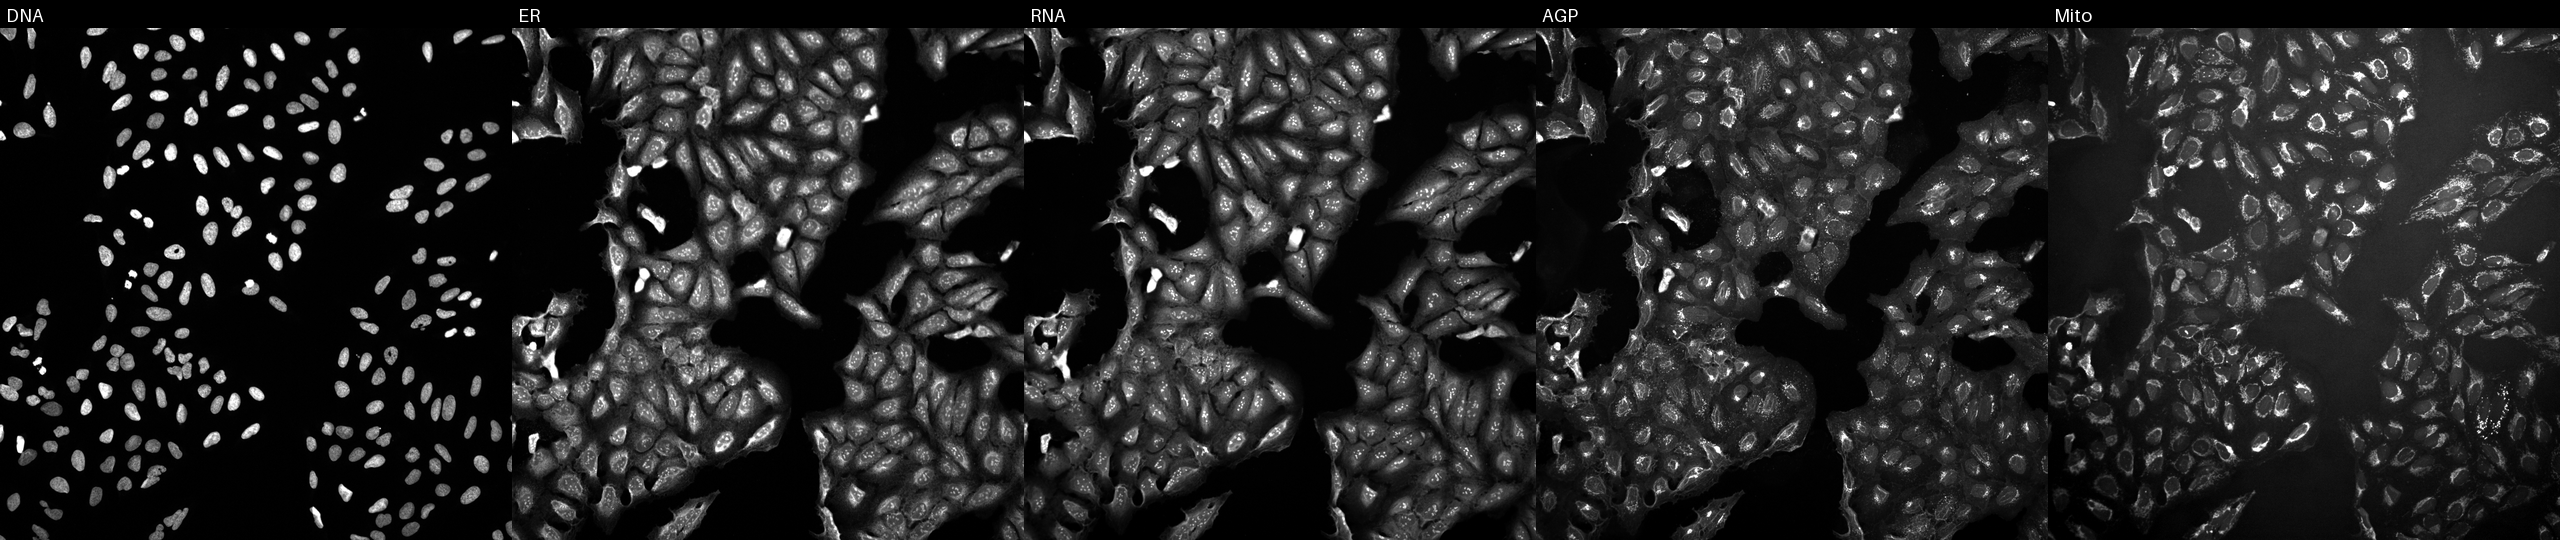
U2OS cells, Cell Painting assay, exposed to a small-molecule compound (InChIKey XDFKWGIBQMHSOH-UHFFFAOYSA-N). Panels show, left to right, DNA, ER, RNA, AGP, and Mito. Each panel is percentile-stretched 16-bit fluorescence. Source 10, plate Dest210803-153958, well F08.